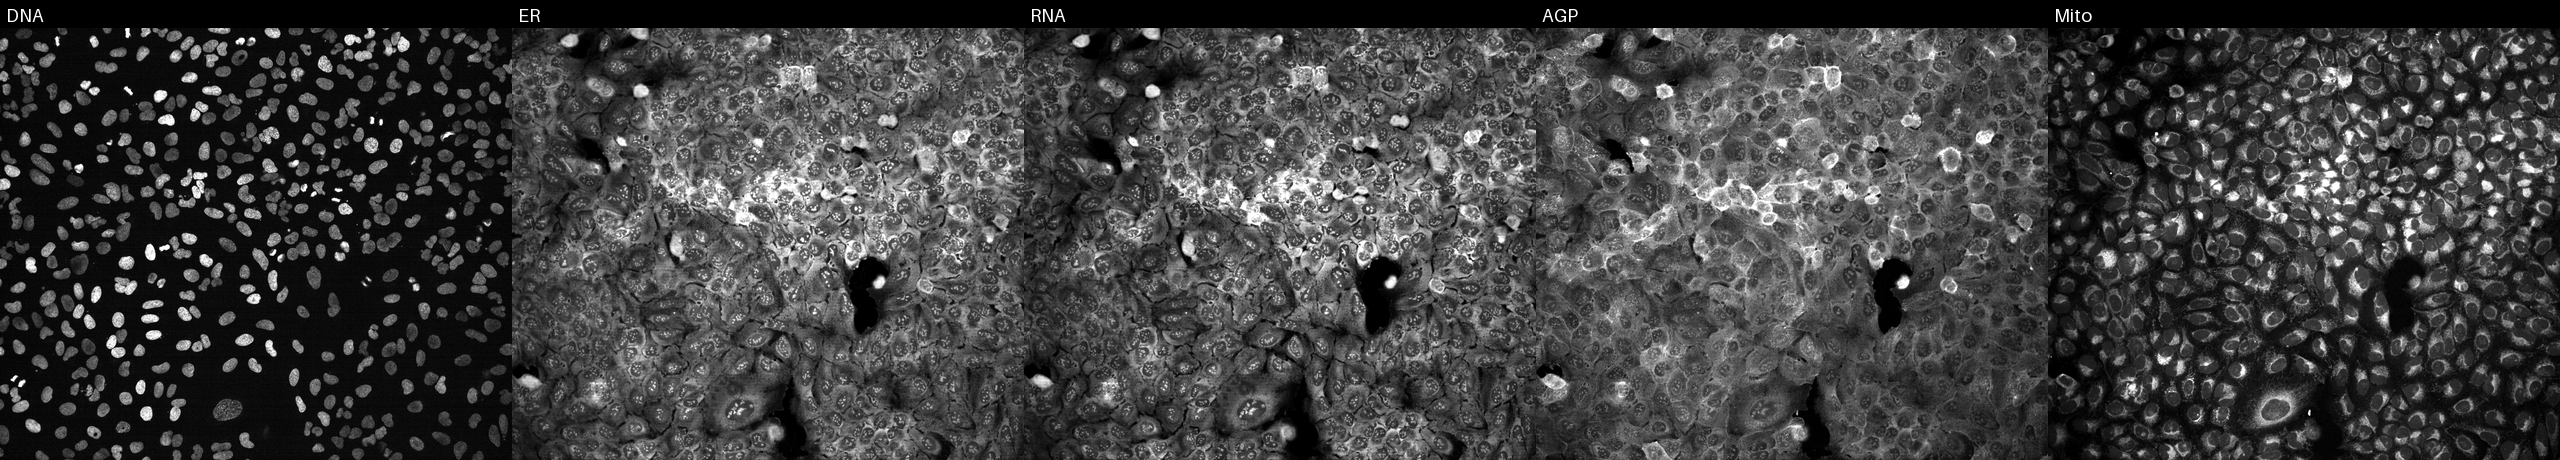
This image strip shows the five Cell Painting channels for a single field of U2OS cells CRISPR-edited to disrupt ATP1A3. From left to right: DNA, ER, RNA, AGP, and Mito.